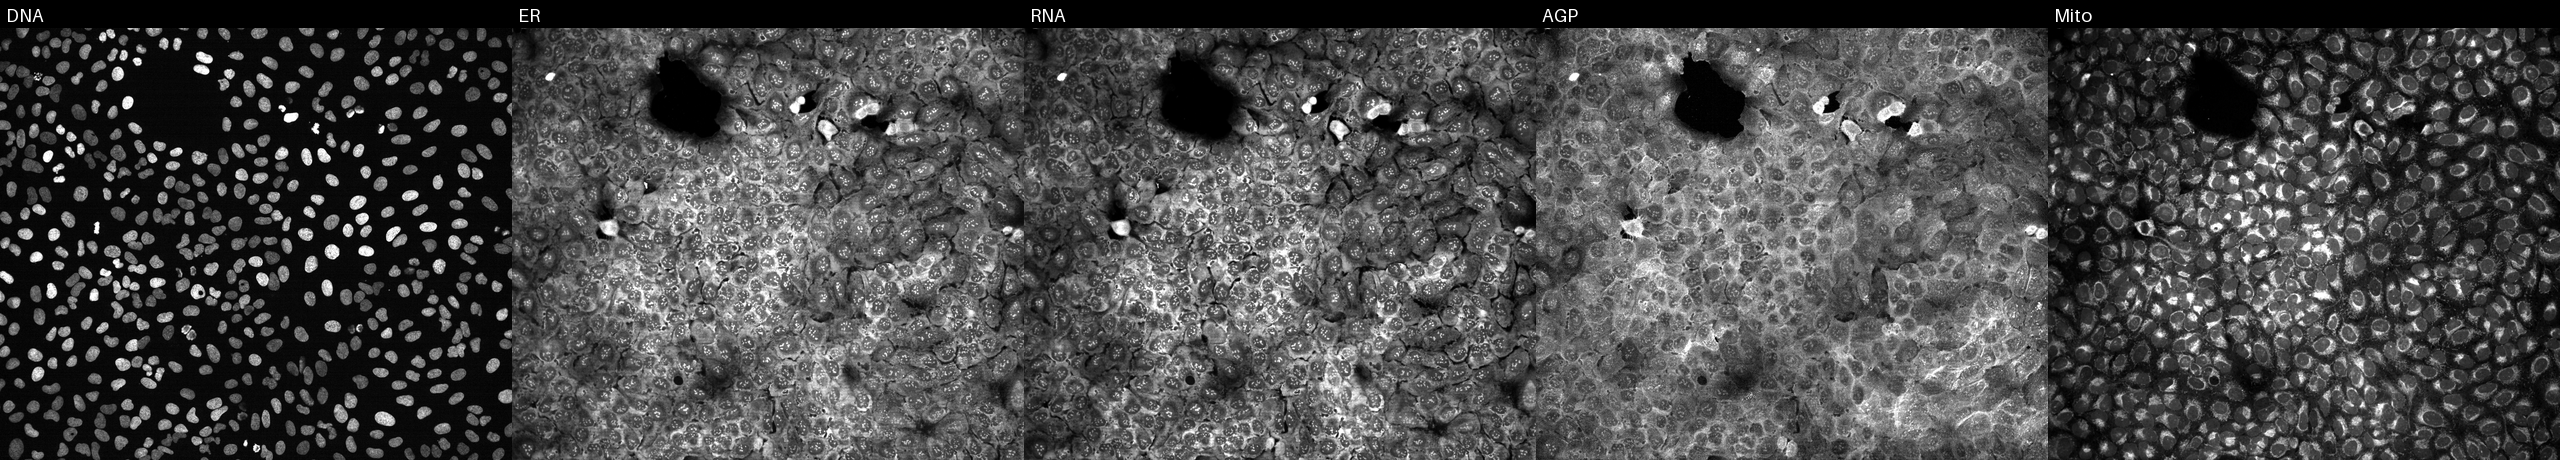
Five-channel Cell Painting image of U2OS cells treated with aloxistatin (positive-control compound) (JUMP id JCP2022_085227). Panels show, left to right, DNA, ER, RNA, AGP, and Mito.